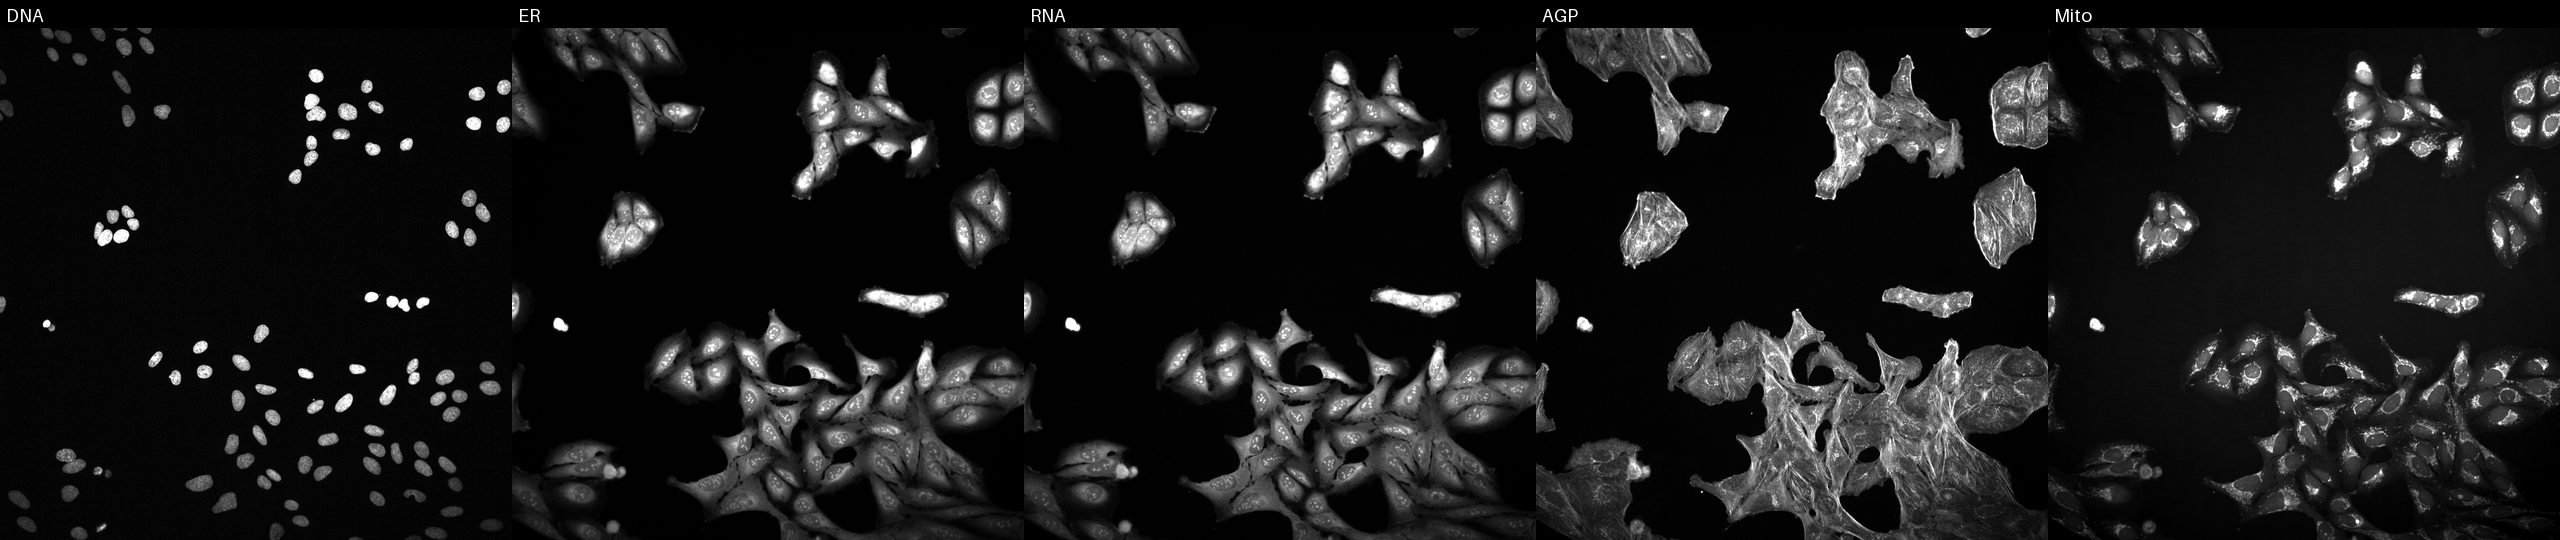
U2OS cells, Cell Painting assay, exposed to the positive-control compound quinidine. Channels (left→right): DNA (nuclei); ER (endoplasmic reticulum); RNA (nucleoli and cytoplasmic RNA); AGP (actin cytoskeleton, Golgi, and plasma membrane); Mito (mitochondria). Each panel is percentile-stretched 16-bit fluorescence. Source 2, plate 1053597936, well A02.